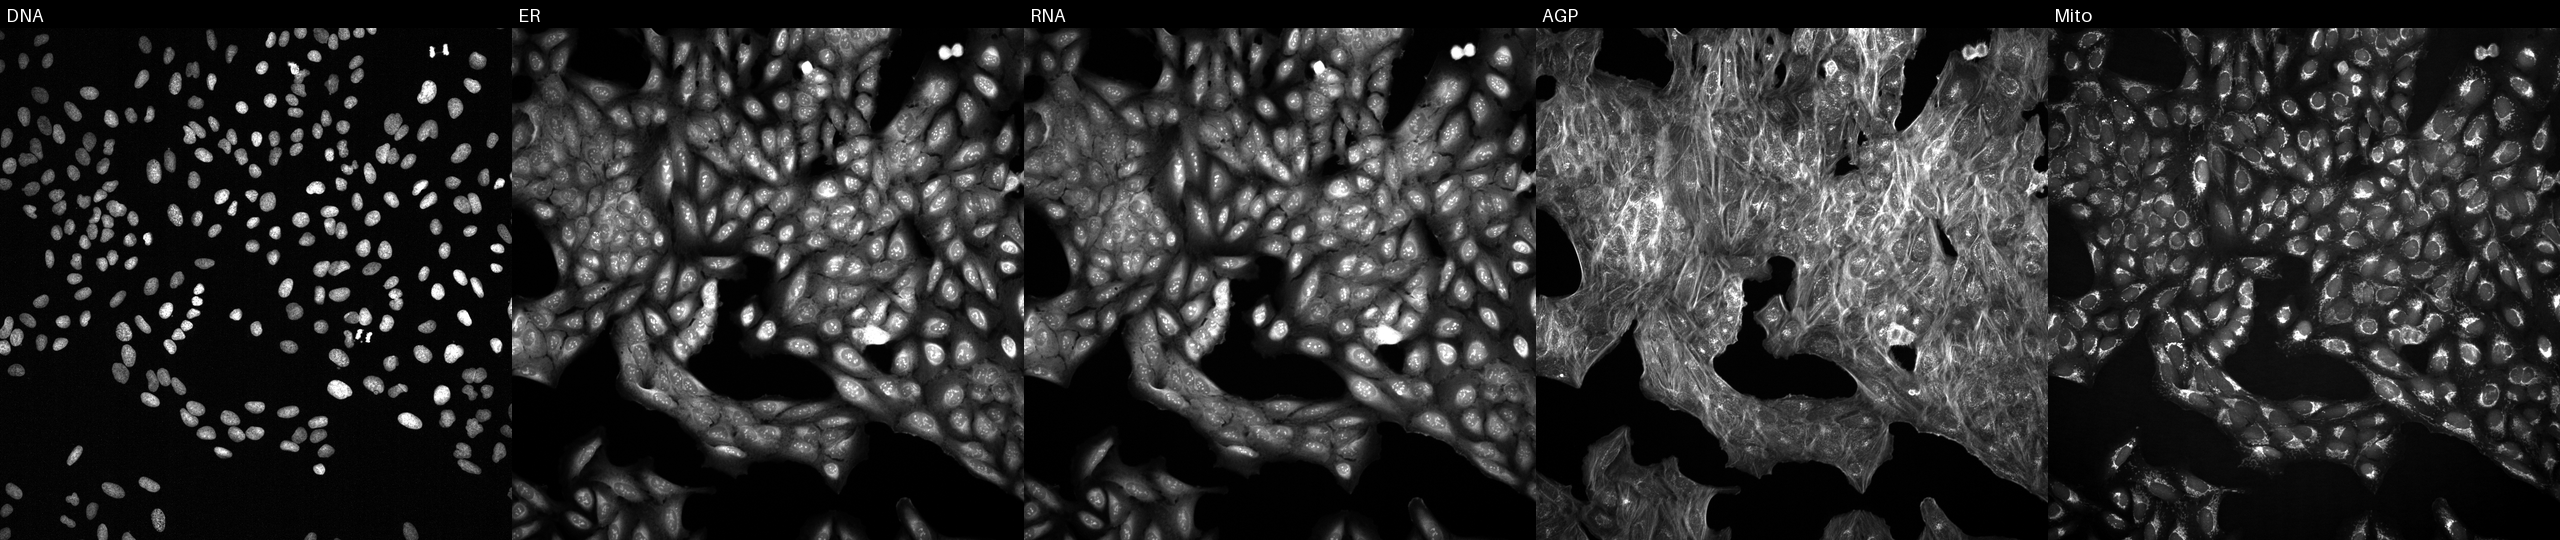
U2OS cells, Cell Painting assay, with an unidentified perturbation (not annotated in JUMP metadata). Channels (left→right): DNA (nuclei); ER (endoplasmic reticulum); RNA (nucleoli and cytoplasmic RNA); AGP (actin cytoskeleton, Golgi, and plasma membrane); Mito (mitochondria). Each panel is percentile-stretched 16-bit fluorescence. Source 2, plate 1053601756, well D11.